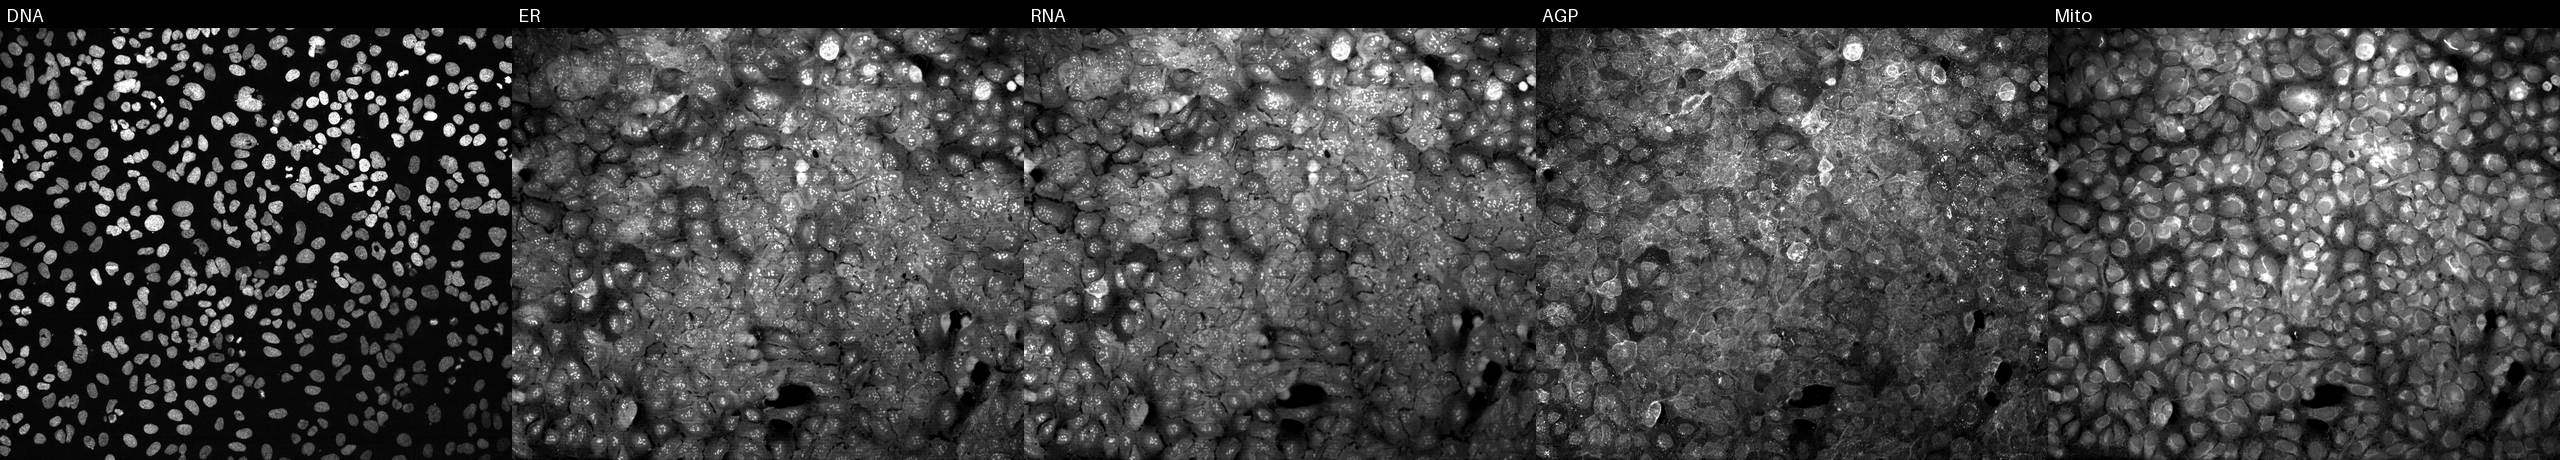
High-content fluorescence microscopy (Cell Painting). Cell line: U2OS. Perturbation: CRISPR-edited to disrupt ATP13A5. The five panels, left to right, show Hoechst 33342, concanavalin A, SYTO 14, phalloidin and WGA, MitoTracker. Source 13, plate CP-CC9-R1-02, well M13.